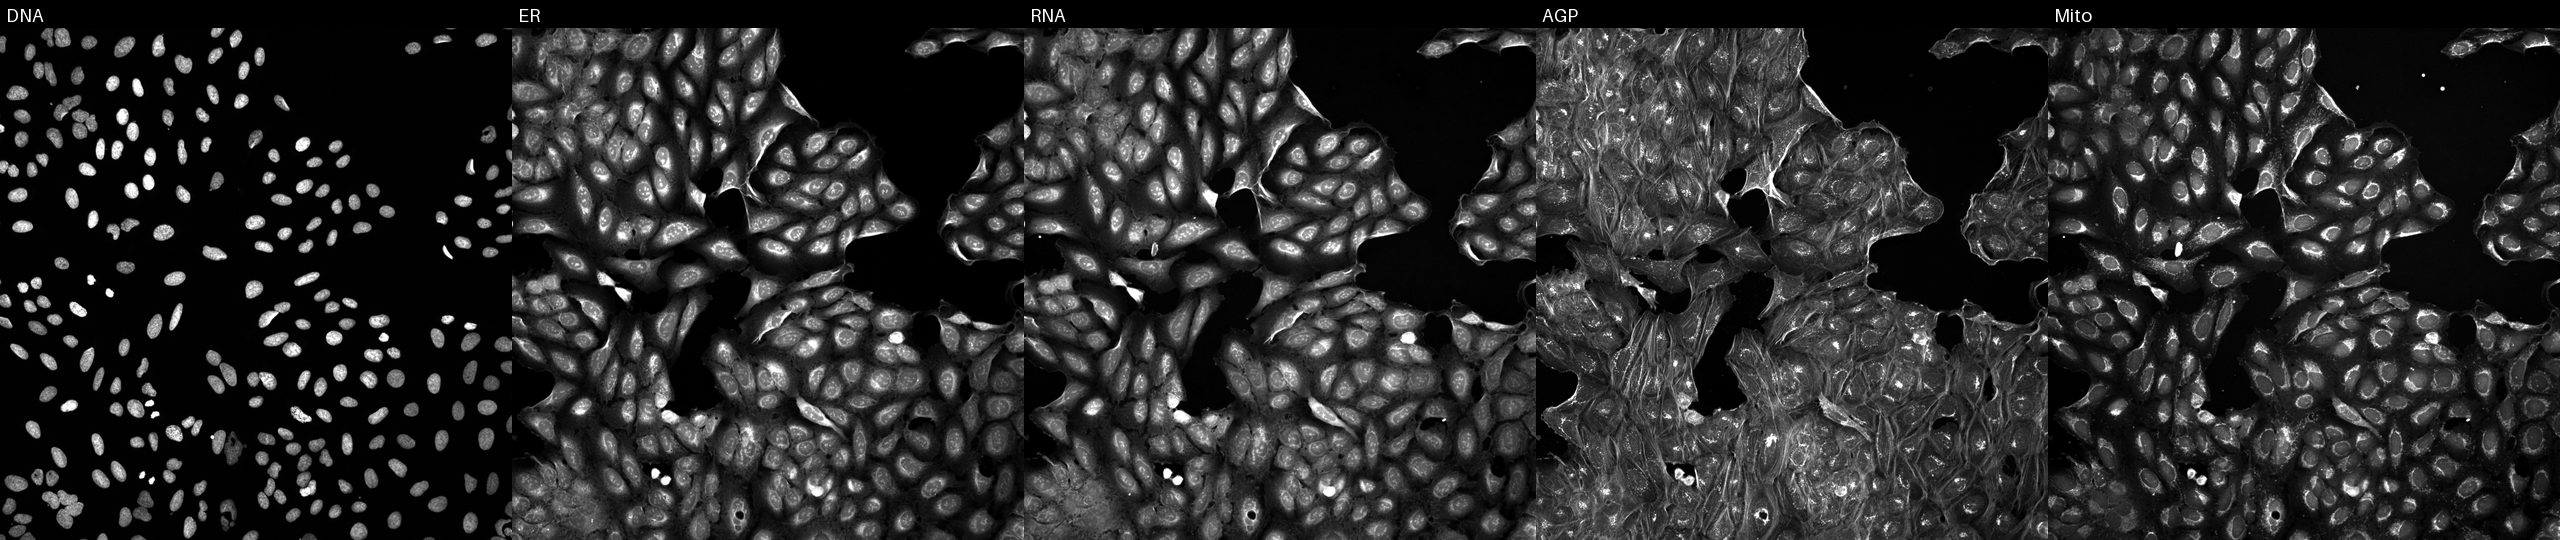
Five-channel Cell Painting image of U2OS cells perturbed with a small-molecule compound [SMILES: O=C(O)c1cc(N=Nc2ccc(S(=O)(=O)N=c3cccc[nH]3)cc2)ccc1O]. Channels (left→right): DNA, ER, RNA, AGP, and Mito. Source 5, plate ACPJUM051, well C04.